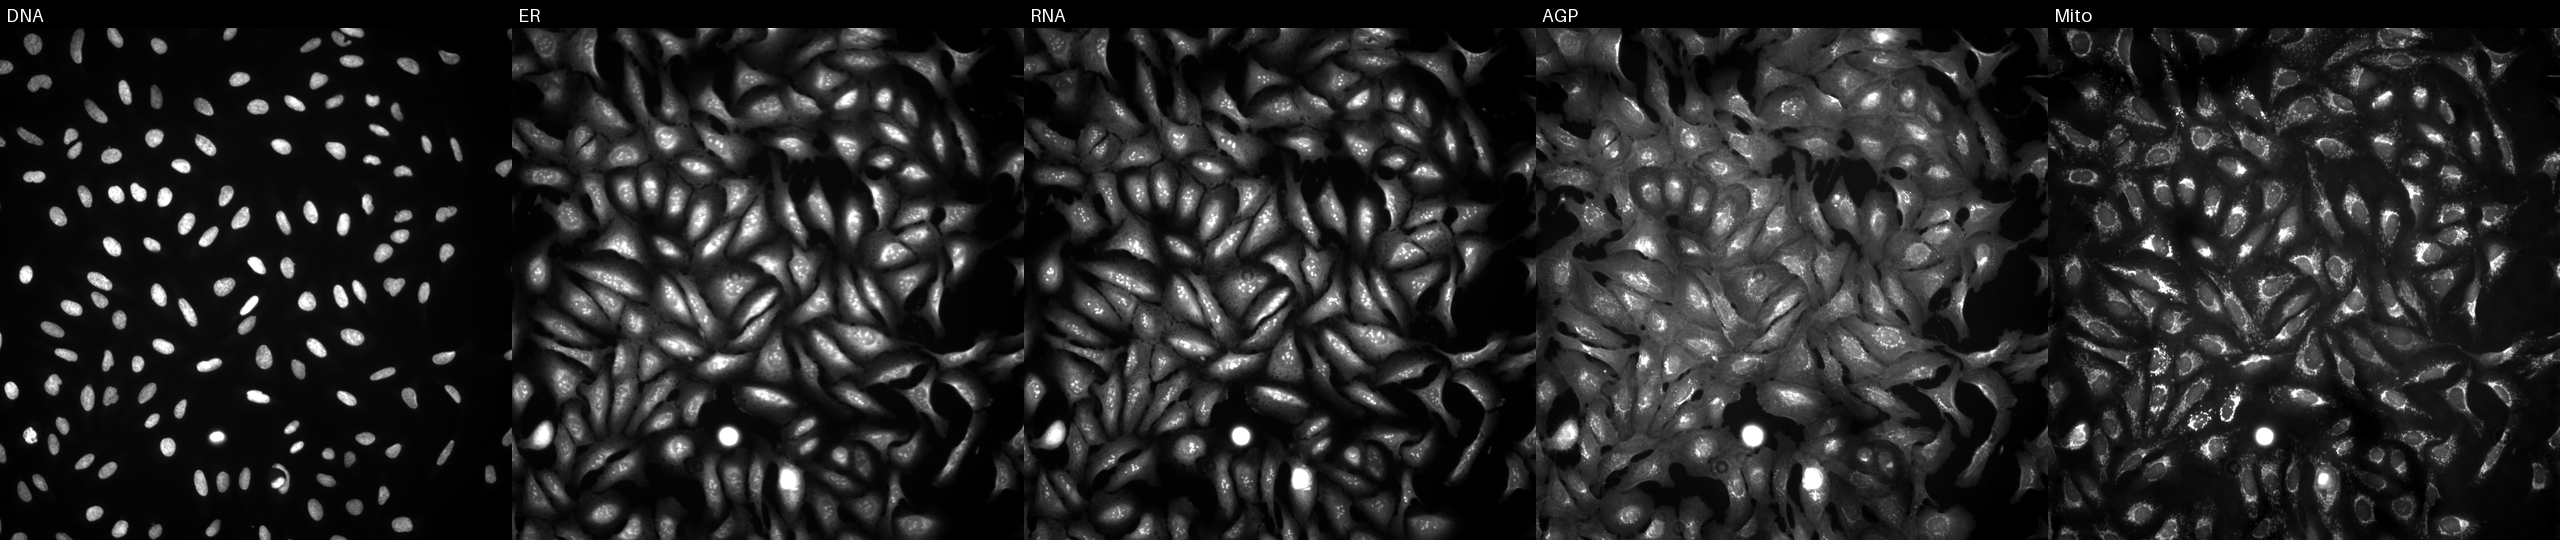
High-content fluorescence microscopy (Cell Painting). Cell line: U2OS. Perturbation: with ABCB6 overexpressed (ORF). Channels (left→right): Hoechst 33342, concanavalin A, SYTO 14, phalloidin and WGA, MitoTracker. Source 4, plate BR00121543, well O01.